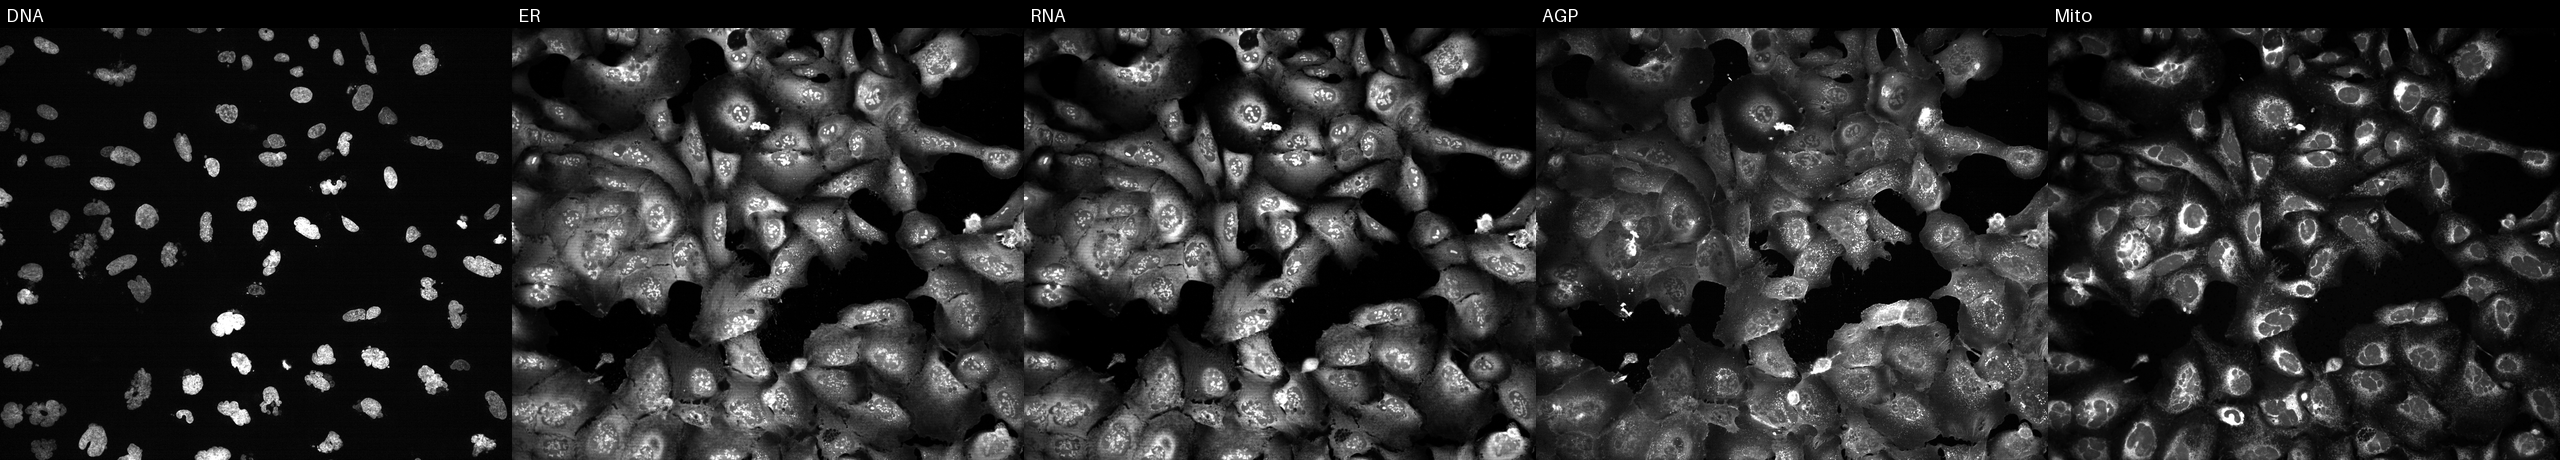
U2OS cells, Cell Painting assay, CRISPR-edited to disrupt ESPL1. Channels (left→right): Hoechst 33342, concanavalin A, SYTO 14, phalloidin and WGA, MitoTracker. Each panel is percentile-stretched 16-bit fluorescence.